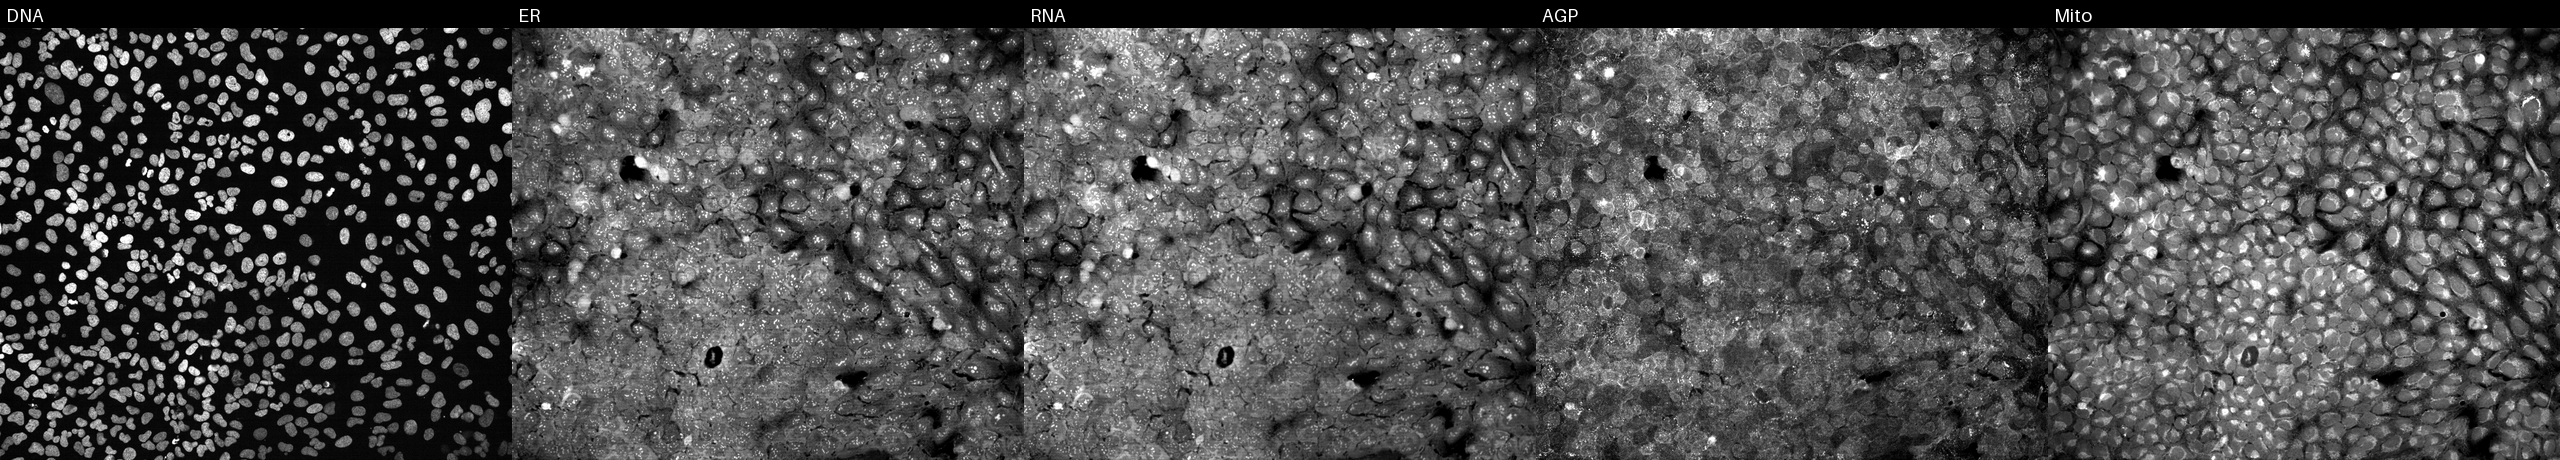
Five-channel Cell Painting image of U2OS cells with UBASH3A knocked out by CRISPR. Panels show, left to right, Hoechst 33342, concanavalin A, SYTO 14, phalloidin and WGA, MitoTracker. Source 13, plate CP-CC9-R1-02, well K11.